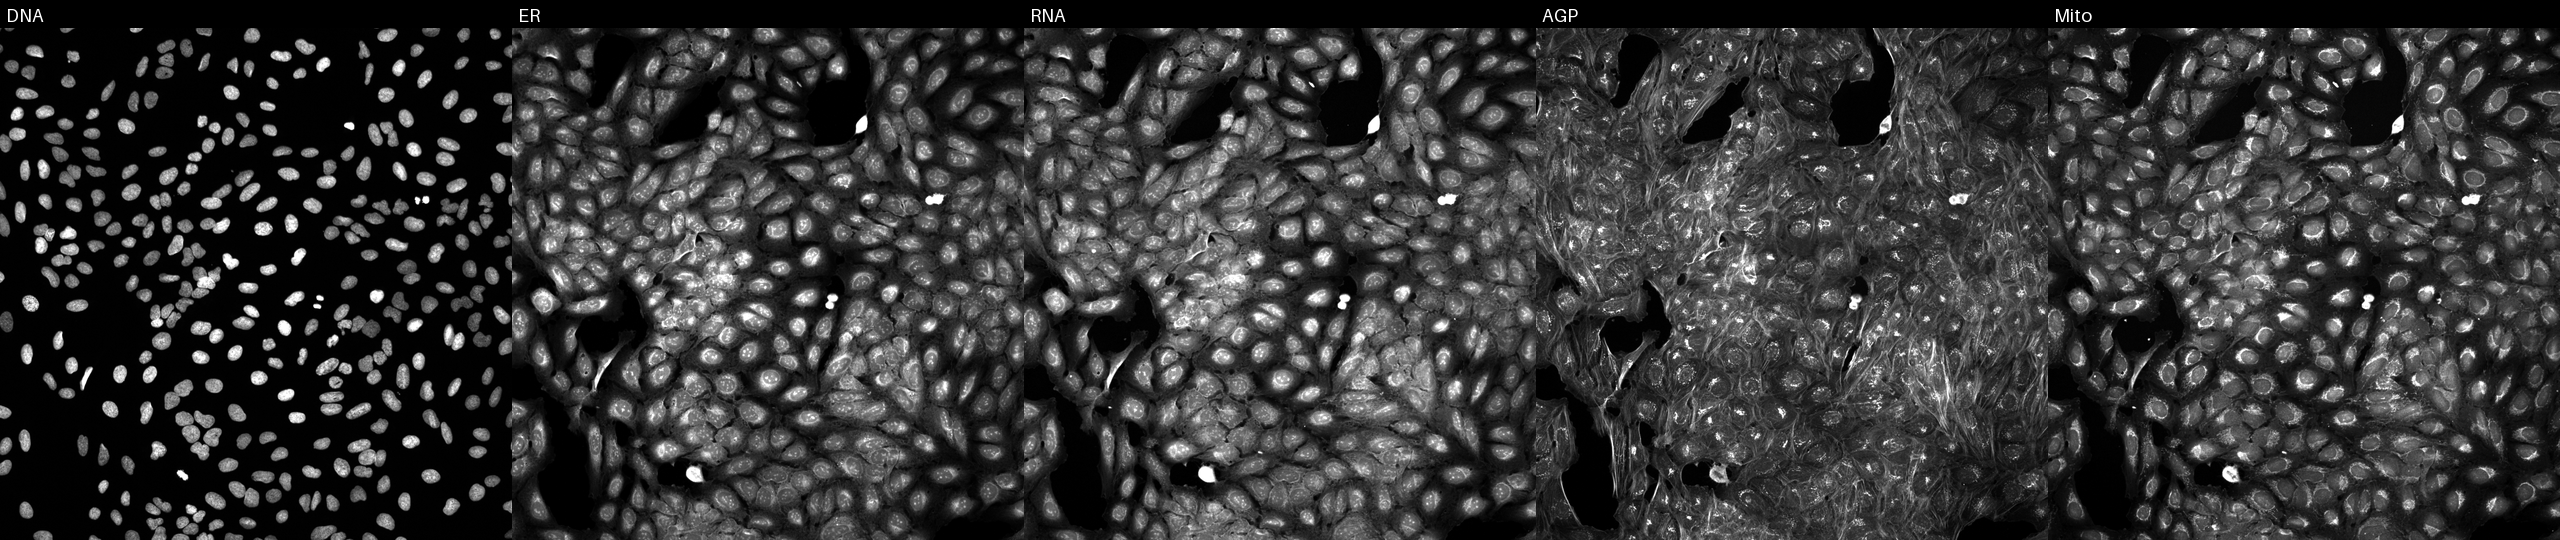
JUMP Cell Painting — COMPOUND plate. U2OS cells treated with a small-molecule compound (InChIKey WPHPLSZLTIBVBZ-UHFFFAOYSA-N) (JUMP id JCP2022_100280). From left to right: Hoechst 33342, concanavalin A, SYTO 14, phalloidin and WGA, MitoTracker.